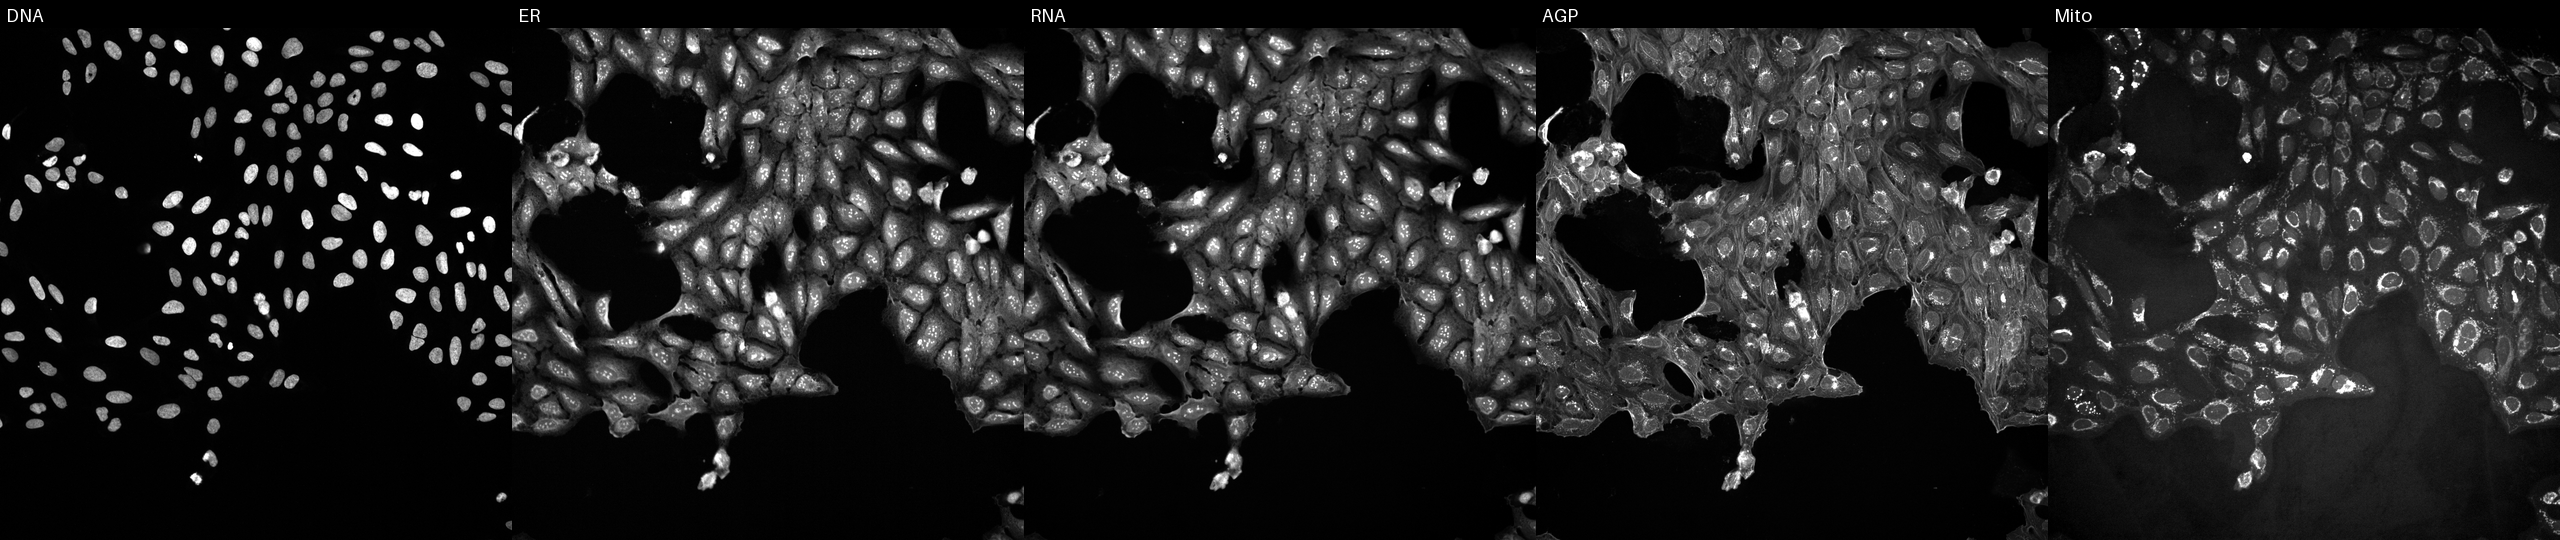
JUMP Cell Painting — COMPOUND plate. U2OS cells treated with a small-molecule compound (InChIKey MHIYTIMSMNXVQH-UHFFFAOYSA-N) [SMILES: COc1ccc(C2CN(C(=O)CCCC(N)=O)C3C4CCN(CC4)C23)cc1] (JUMP id JCP2022_054175). Panels show, left to right, DNA (nuclei); ER (endoplasmic reticulum); RNA (nucleoli and cytoplasmic RNA); AGP (actin cytoskeleton, Golgi, and plasma membrane); Mito (mitochondria).